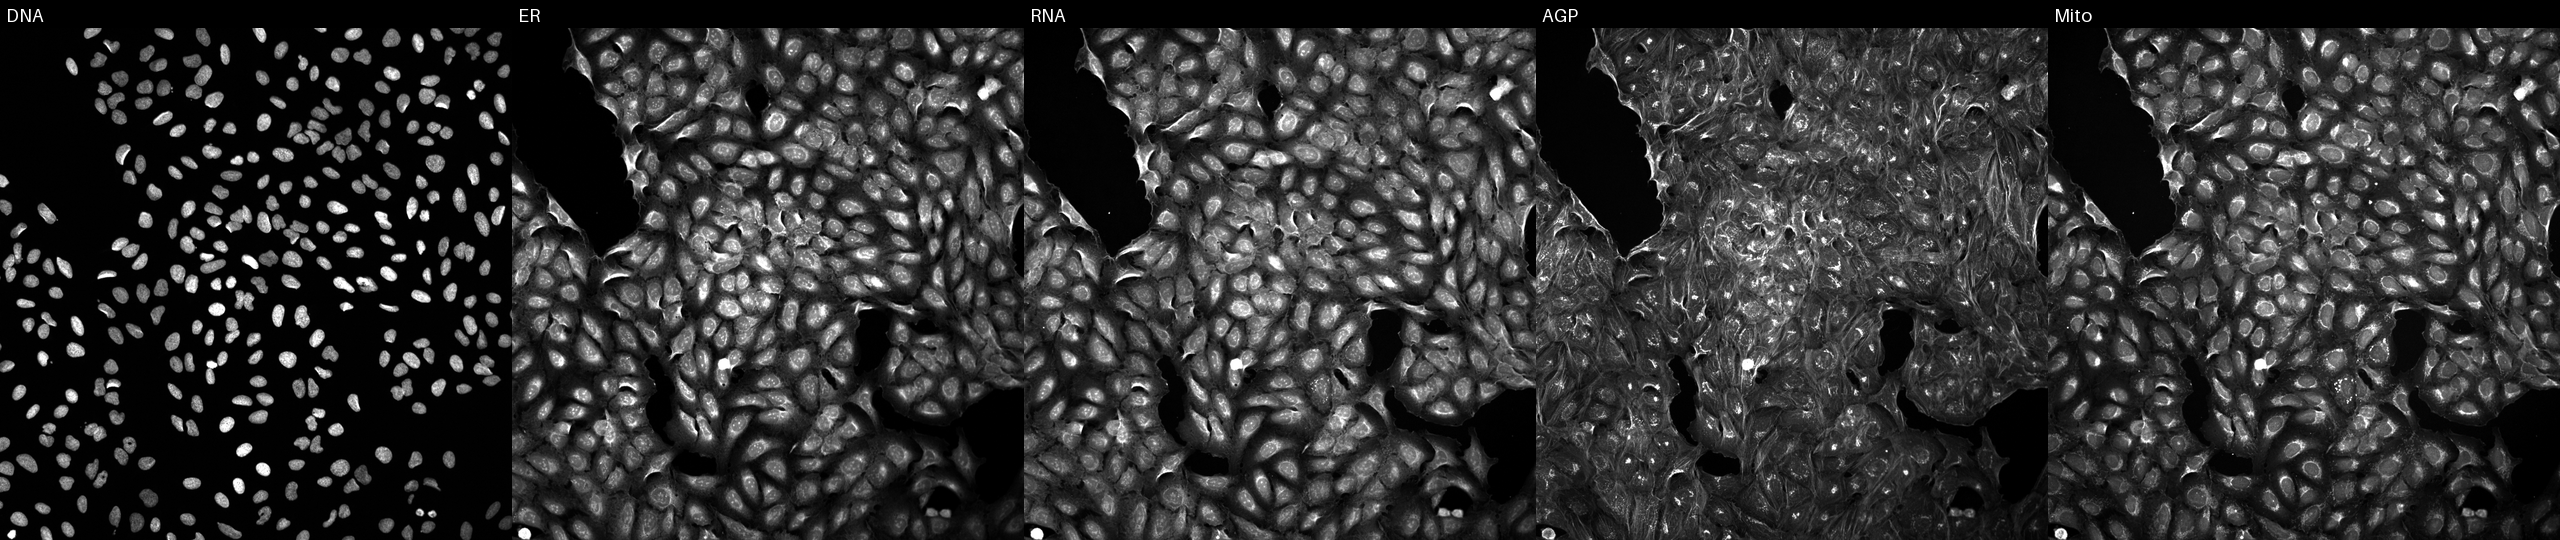
U2OS cells, Cell Painting assay, exposed to a small-molecule compound (InChIKey ORCSBLPKAJDXMB-UHFFFAOYSA-N). From left to right: DNA (nuclei); ER (endoplasmic reticulum); RNA (nucleoli and cytoplasmic RNA); AGP (actin cytoskeleton, Golgi, and plasma membrane); Mito (mitochondria). Each panel is percentile-stretched 16-bit fluorescence. Source 5, plate APTJUM105, well K18.